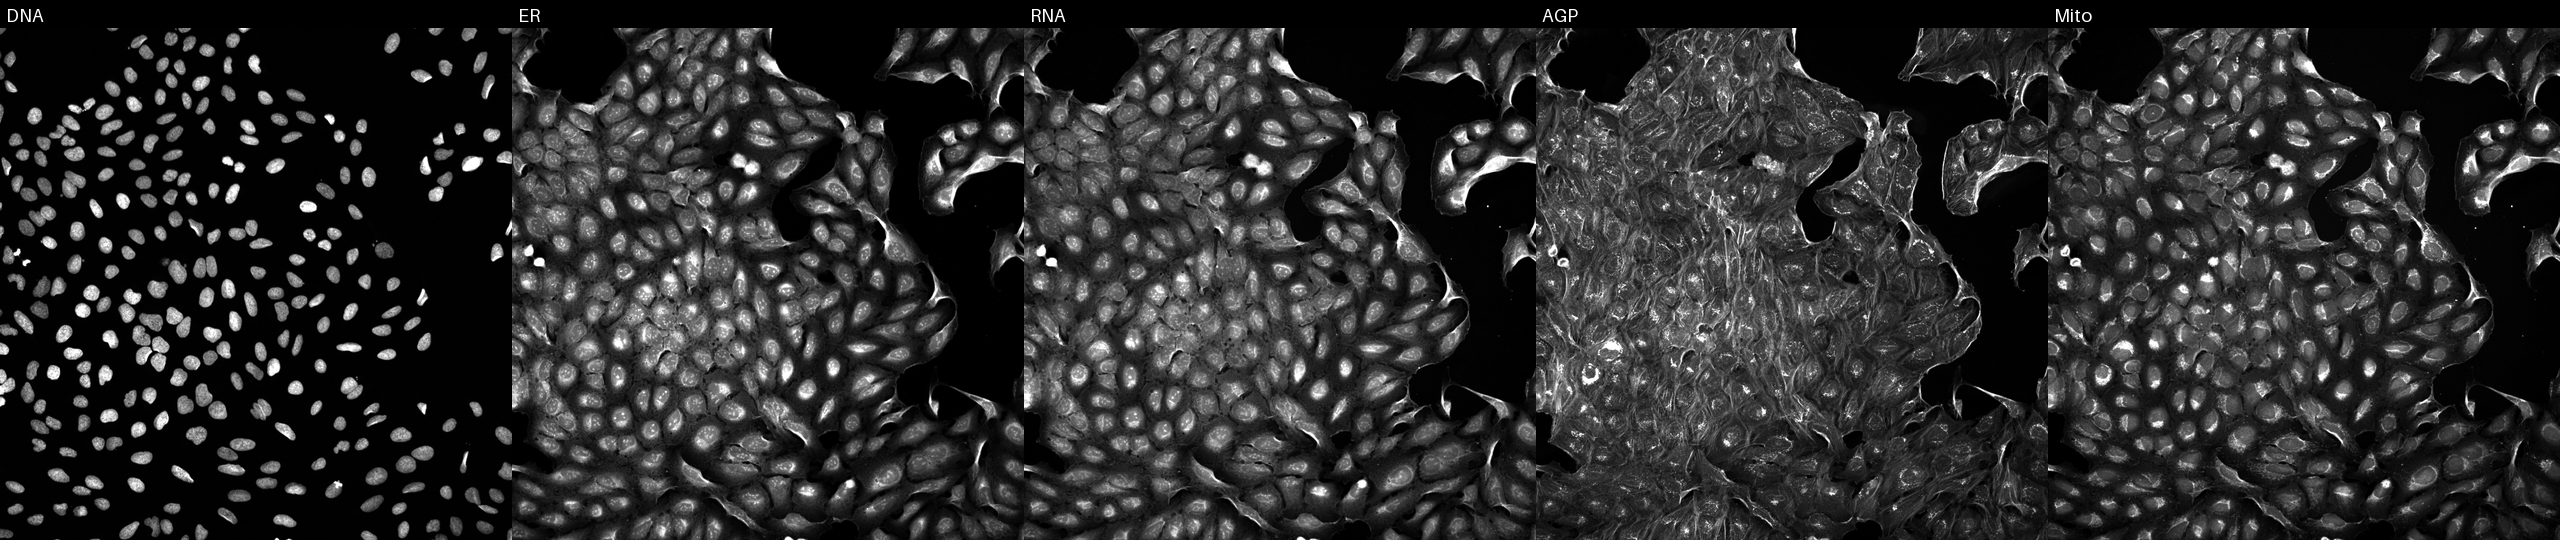
High-content fluorescence microscopy (Cell Painting). Cell line: U2OS. Perturbation: treated with DMSO vehicle only (negative control). The five panels, left to right, show Hoechst 33342, concanavalin A, SYTO 14, phalloidin and WGA, MitoTracker. Source 5, plate APTJUM105, well M02.